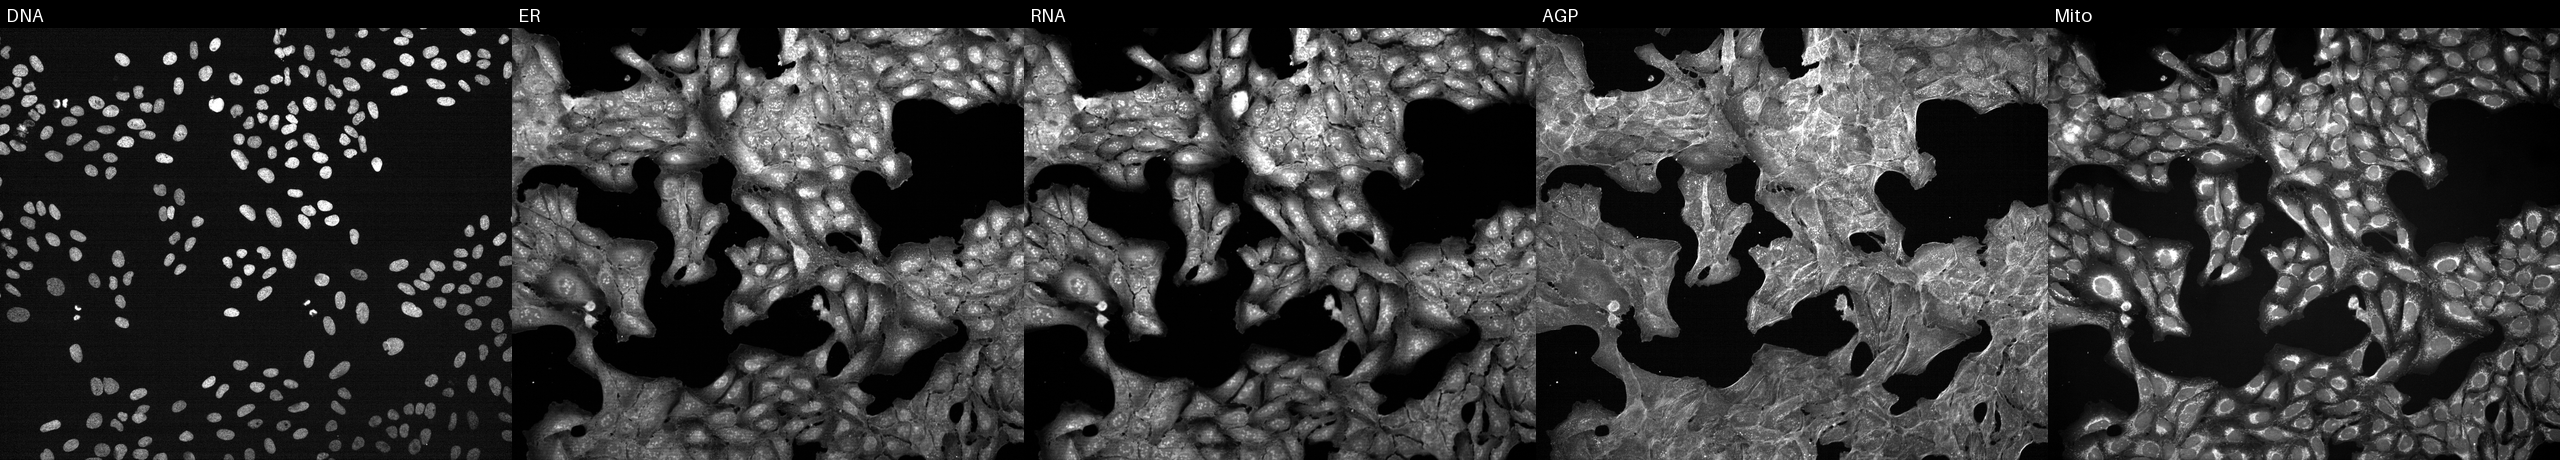
U2OS cells, Cell Painting assay, treated with a small-molecule compound (InChIKey JUUFBMODXQKSTD-UHFFFAOYSA-N). Panels show, left to right, DNA, ER, RNA, AGP, and Mito. Each panel is percentile-stretched 16-bit fluorescence.